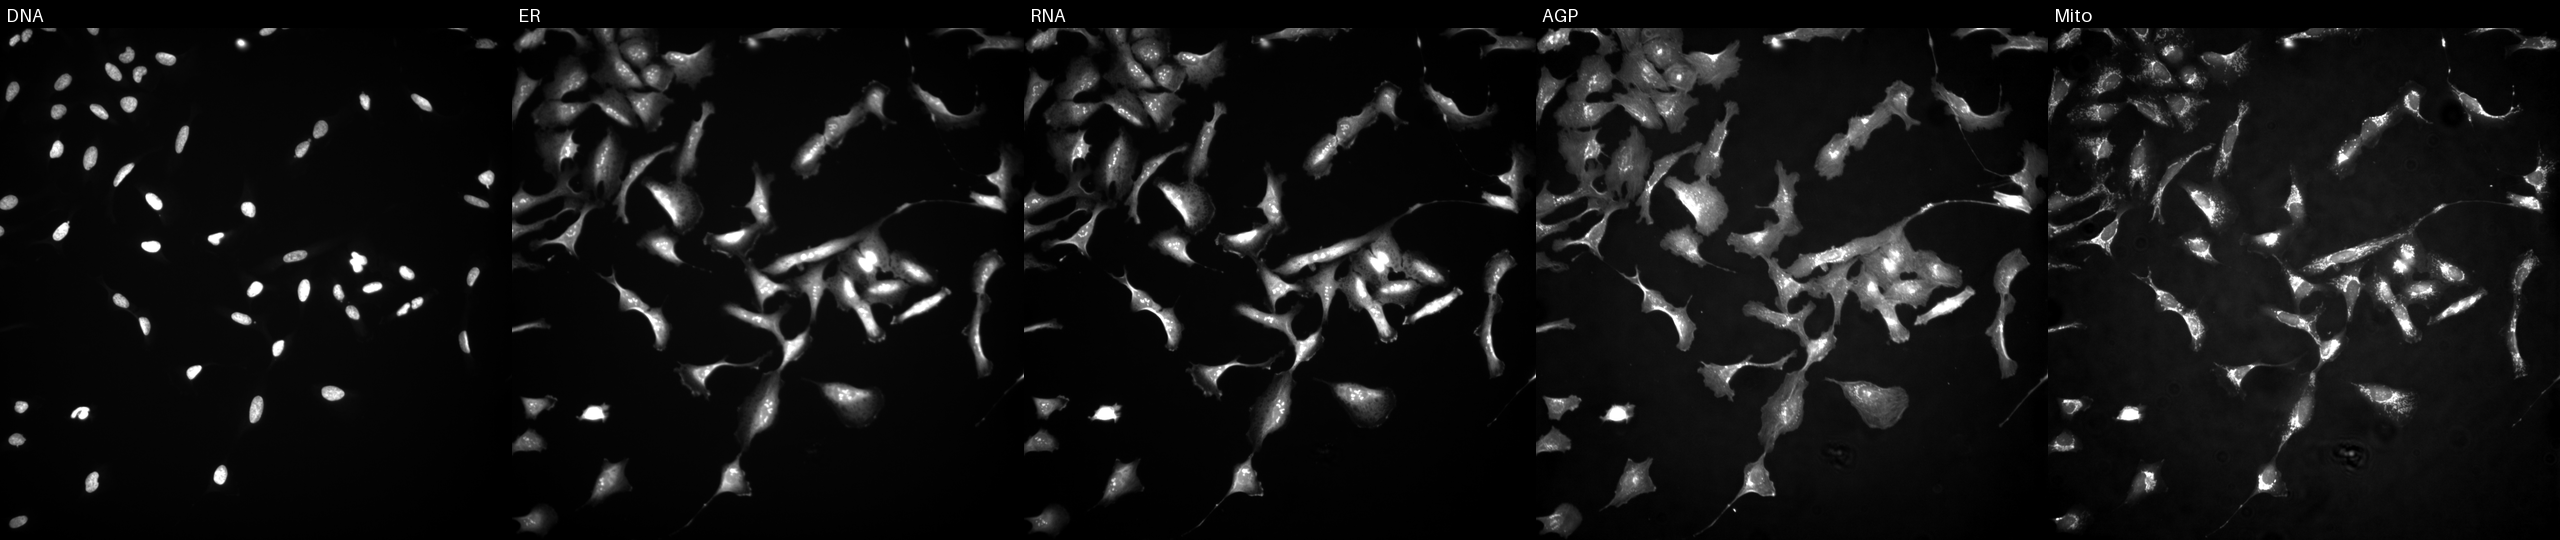
JUMP Cell Painting — ORF plate. U2OS cells overexpressing ERG via ORF transduction (JUMP id JCP2022_905780). Panels show, left to right, DNA, ER, RNA, AGP, and Mito.